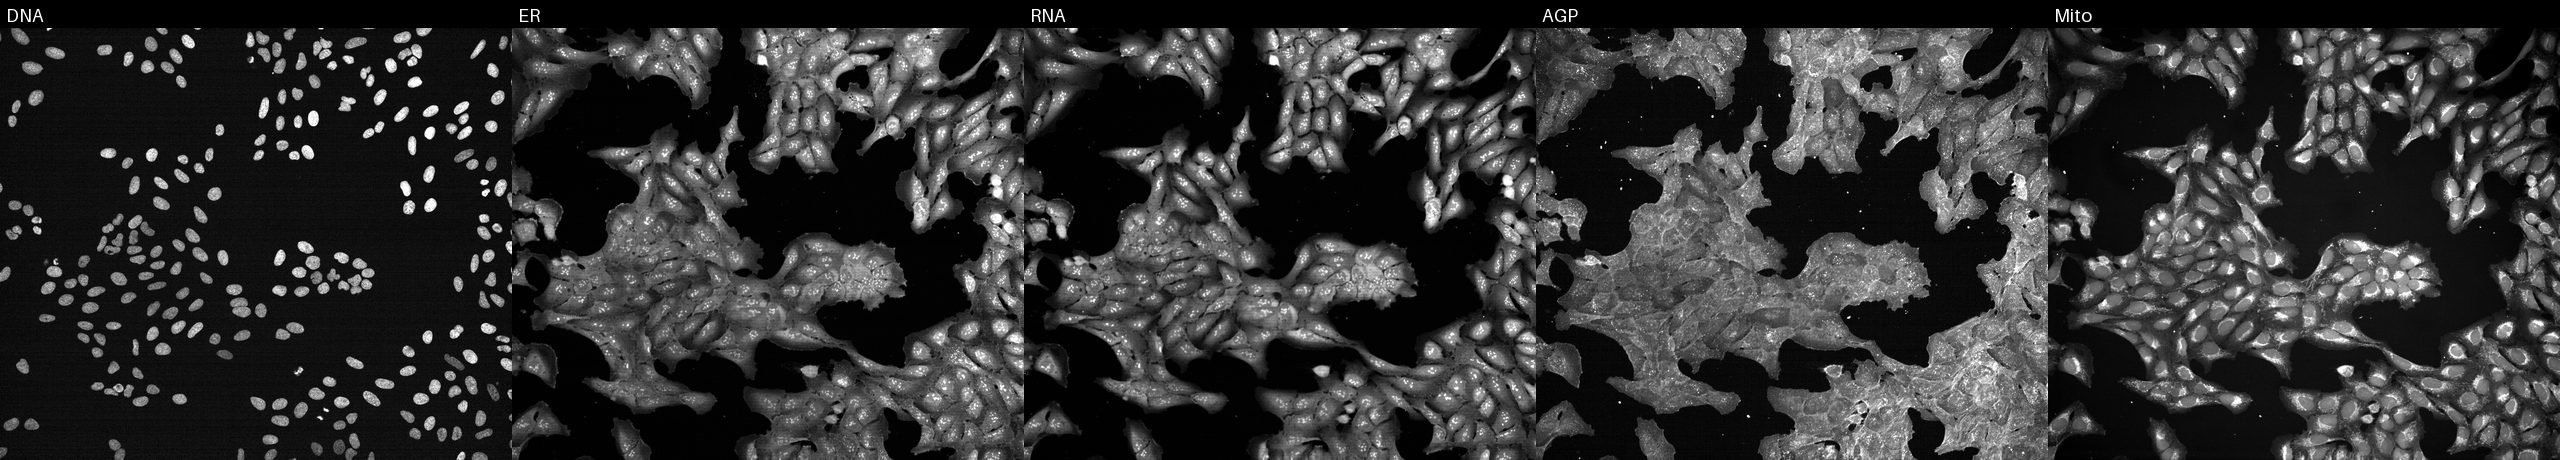
U2OS cells, Cell Painting assay, treated with DMSO vehicle only (negative control). From left to right: DNA, ER, RNA, AGP, and Mito. Each panel is percentile-stretched 16-bit fluorescence.